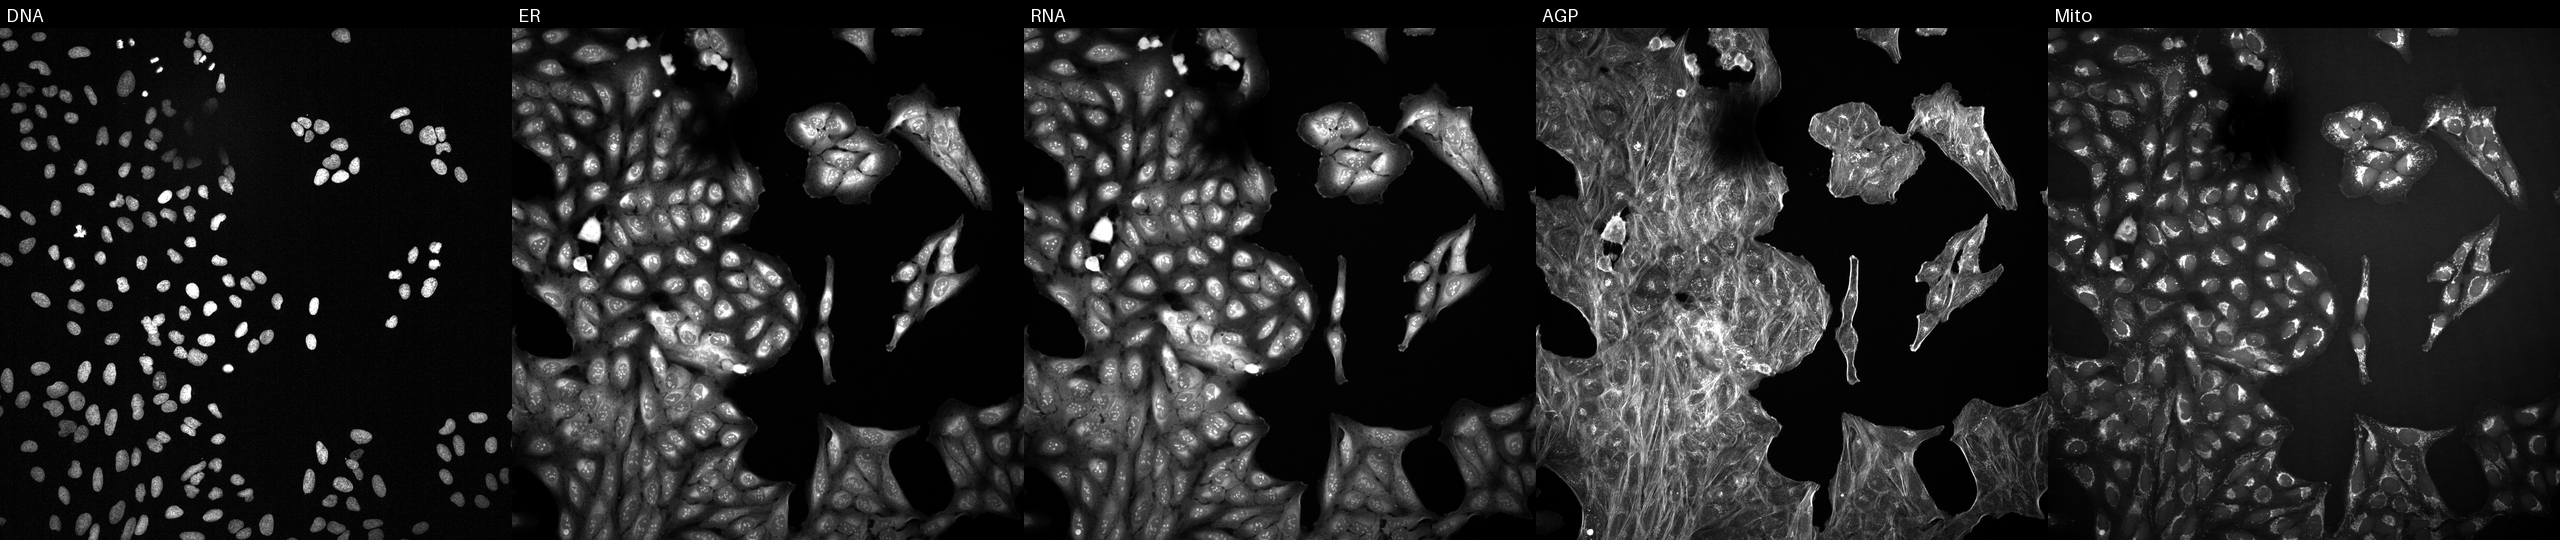
JUMP Cell Painting — TARGET2 plate. U2OS cells treated with DMSO vehicle only (negative control). The five panels, left to right, show DNA (nuclei); ER (endoplasmic reticulum); RNA (nucleoli and cytoplasmic RNA); AGP (actin cytoskeleton, Golgi, and plasma membrane); Mito (mitochondria). Source 2, plate 1053600674, well I20.